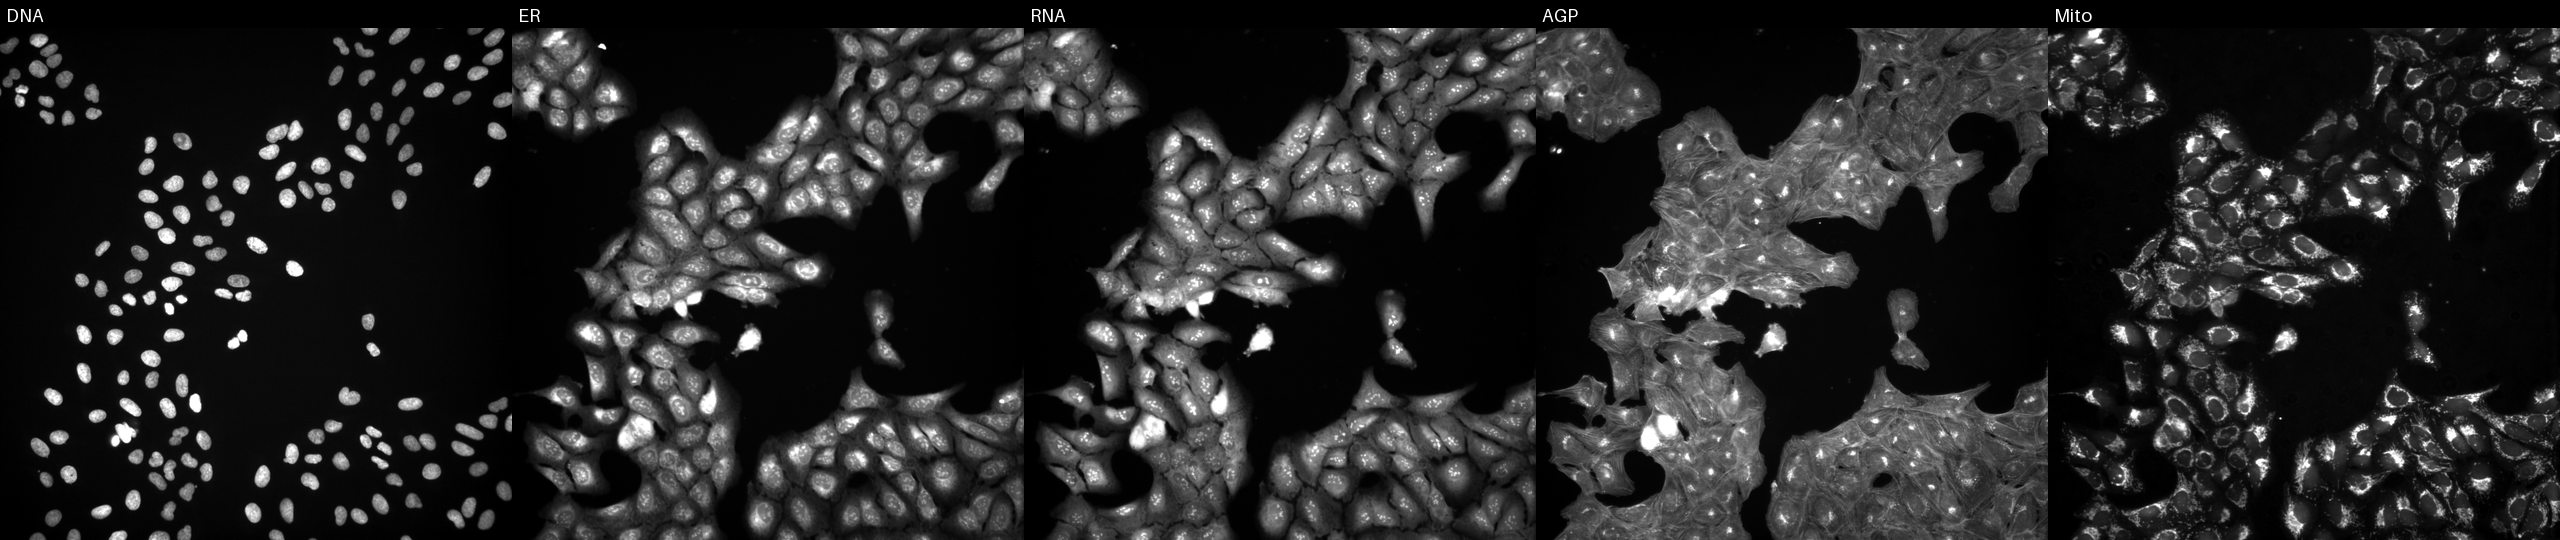
U2OS cells, Cell Painting assay, treated with a small-molecule compound (InChIKey PDMUGYOXRHVNMO-UHFFFAOYSA-N). Panels show, left to right, Hoechst 33342, concanavalin A, SYTO 14, phalloidin and WGA, MitoTracker. Each panel is percentile-stretched 16-bit fluorescence.